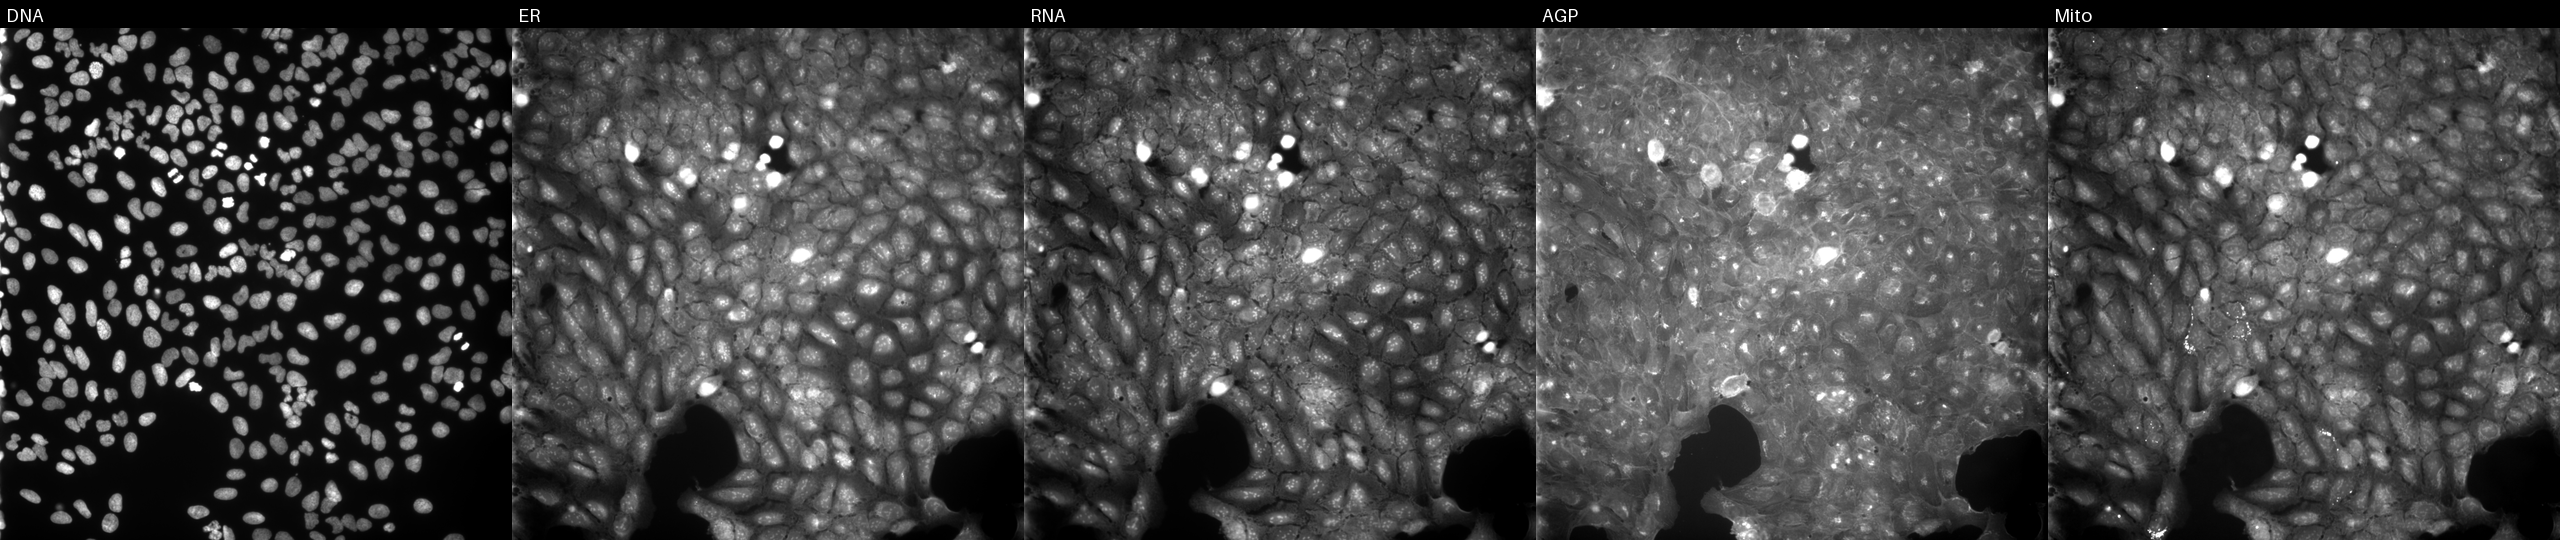
Five-channel Cell Painting image of U2OS cells treated with a small-molecule compound (InChIKey RUDKMYZVMSRQMB-UHFFFAOYSA-N) (JUMP id JCP2022_080758). Panels show, left to right, Hoechst 33342, concanavalin A, SYTO 14, phalloidin and WGA, MitoTracker.